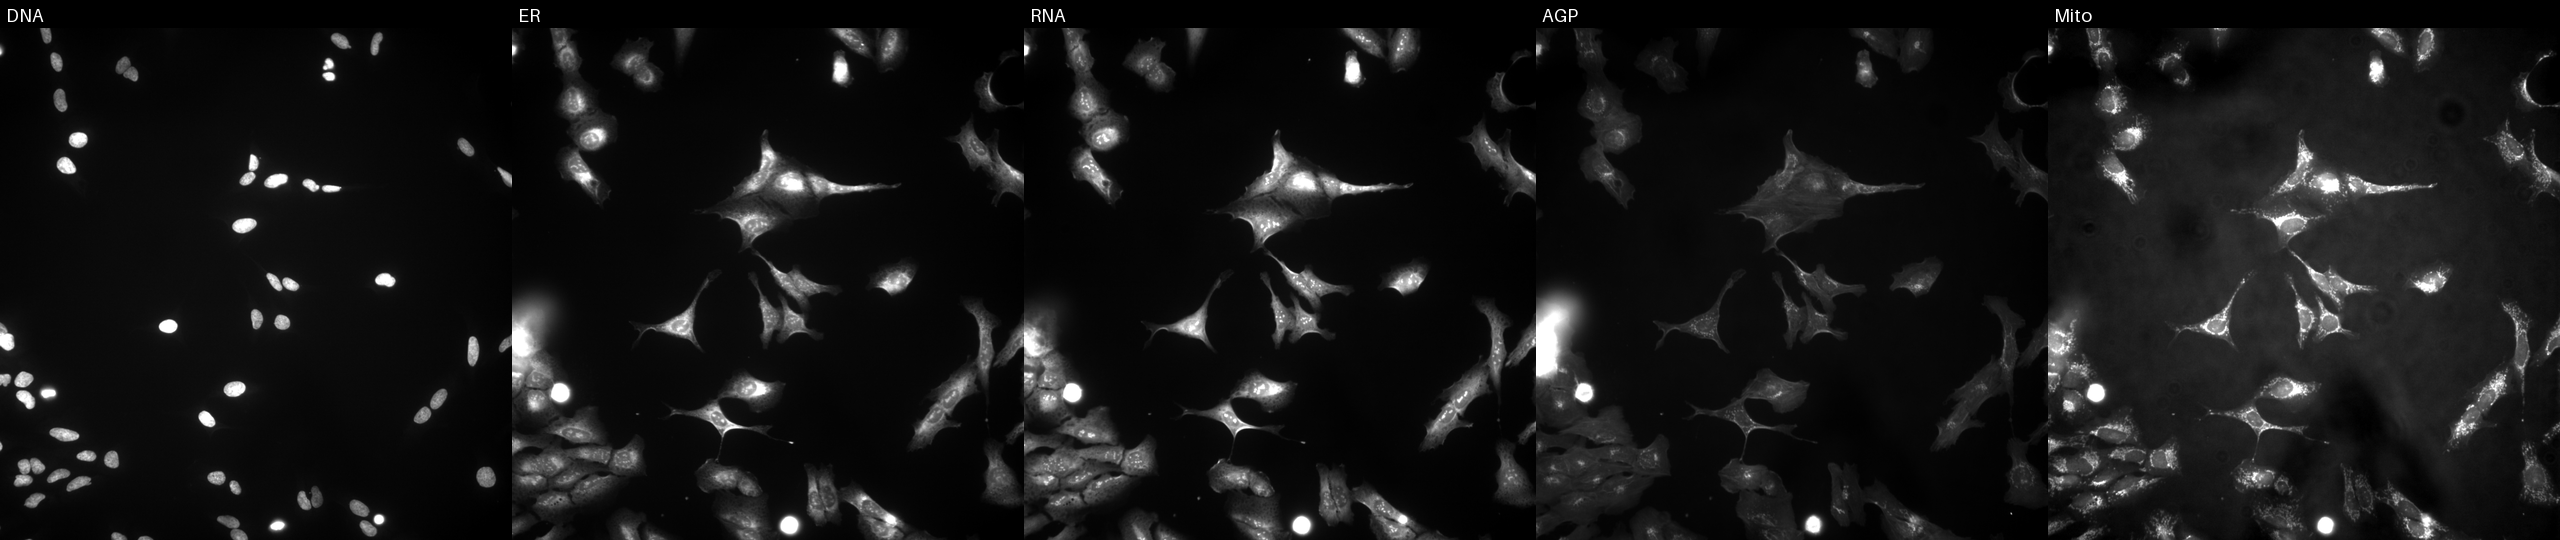
Five-channel Cell Painting image of U2OS cells transduced with an ORF construct for SERPINA5. The five panels, left to right, show Hoechst 33342, concanavalin A, SYTO 14, phalloidin and WGA, MitoTracker. Source 4, plate BR00123506, well I12.